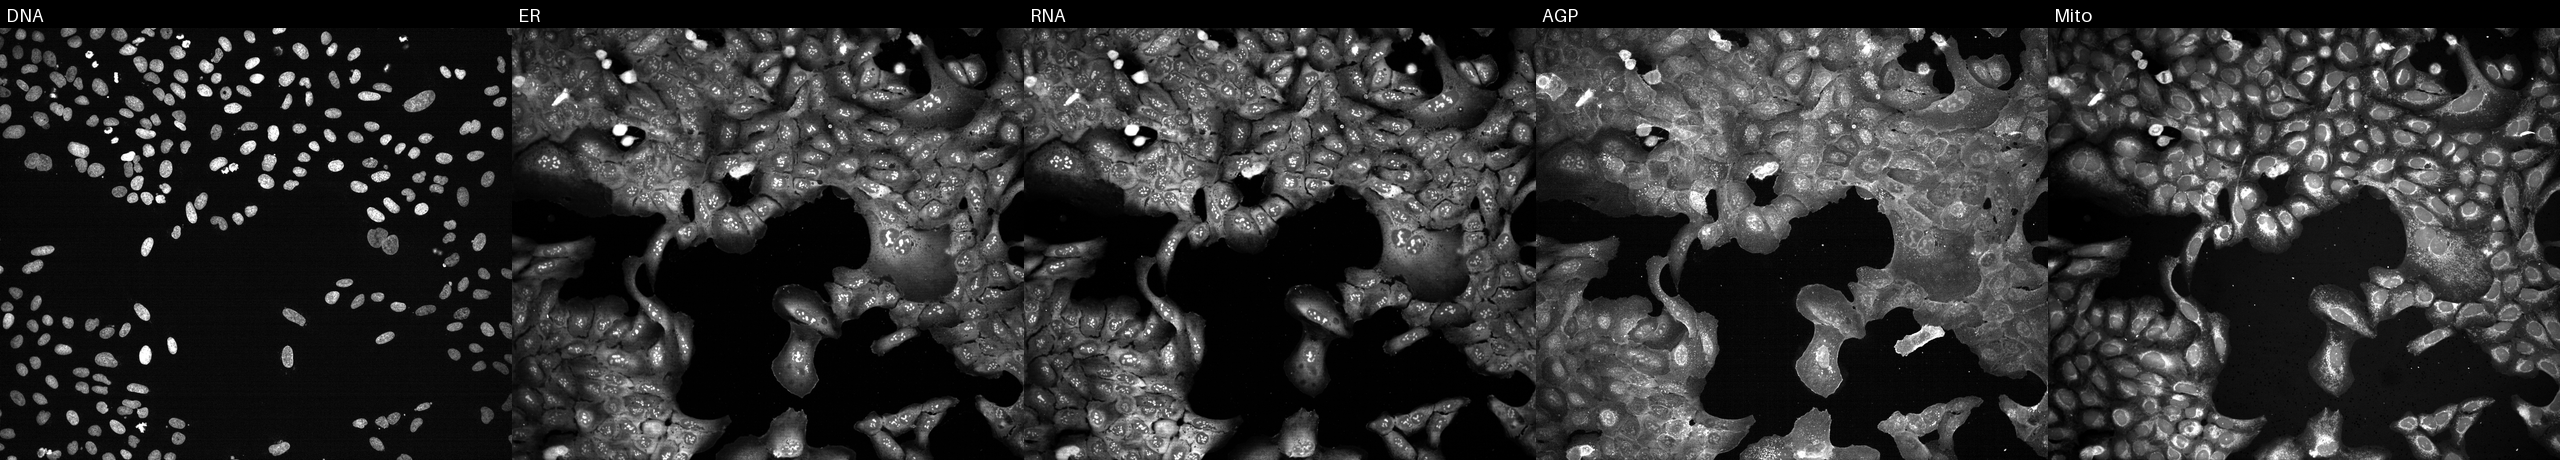
U2OS cells, Cell Painting assay, CRISPR-edited to disrupt NAAA. Panels show, left to right, Hoechst 33342, concanavalin A, SYTO 14, phalloidin and WGA, MitoTracker. Each panel is percentile-stretched 16-bit fluorescence. Source 13, plate CP-CC9-R5-01, well A22.